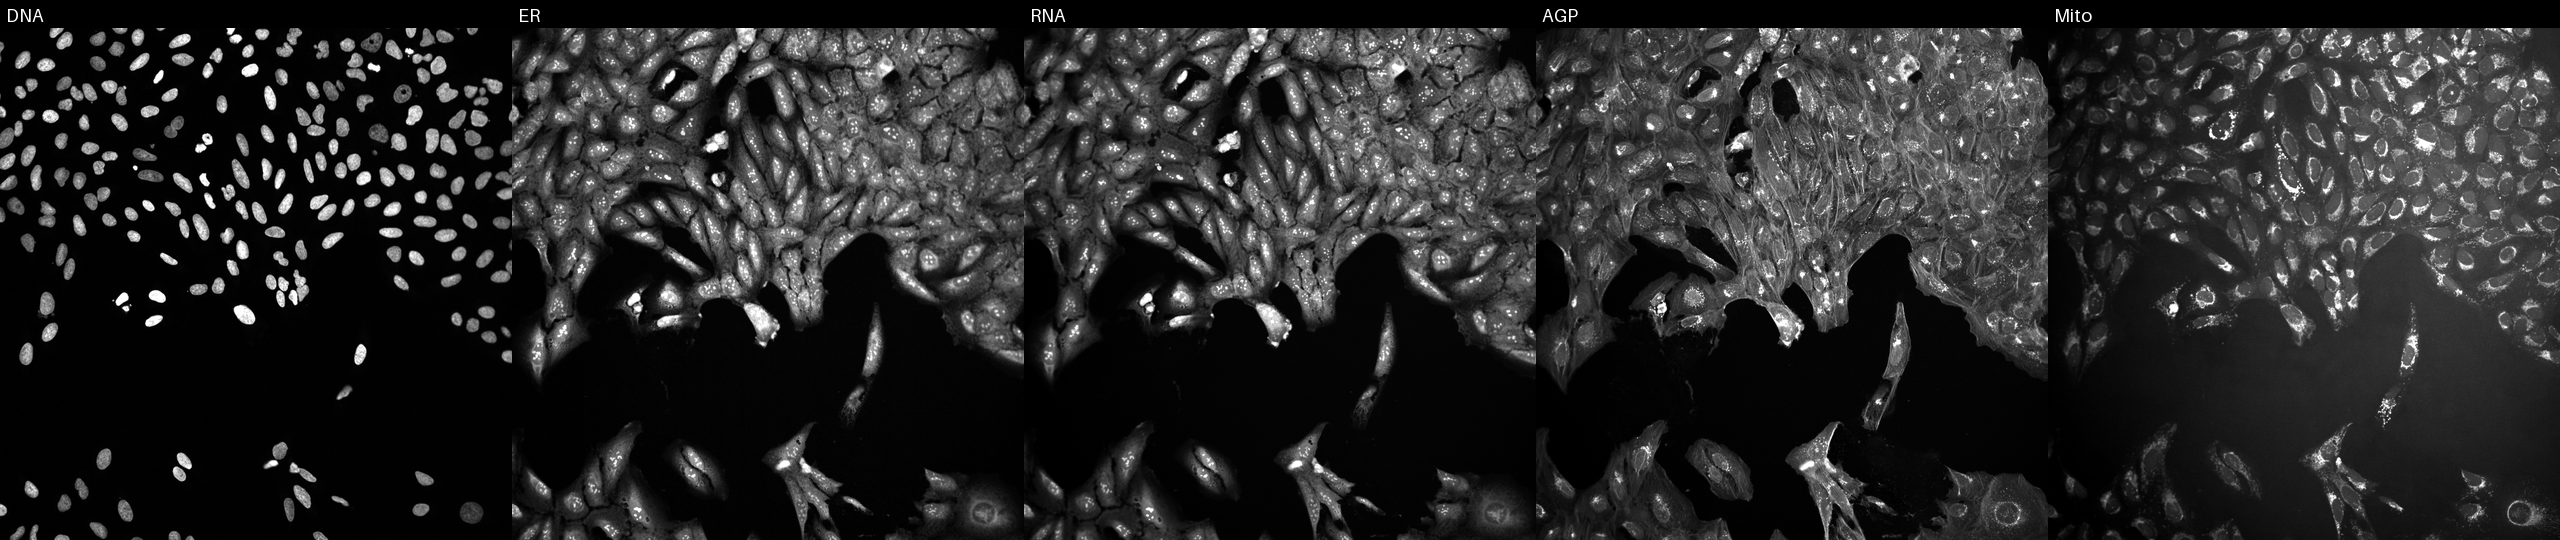
JUMP Cell Painting — COMPOUND plate. U2OS cells exposed to a small-molecule compound [SMILES: Cn1cc(C2CN(C(=O)Cc3noc4ccccc34)Cc3ccccc32)cn1] (JUMP id JCP2022_060570). Channels (left→right): DNA, ER, RNA, AGP, and Mito.